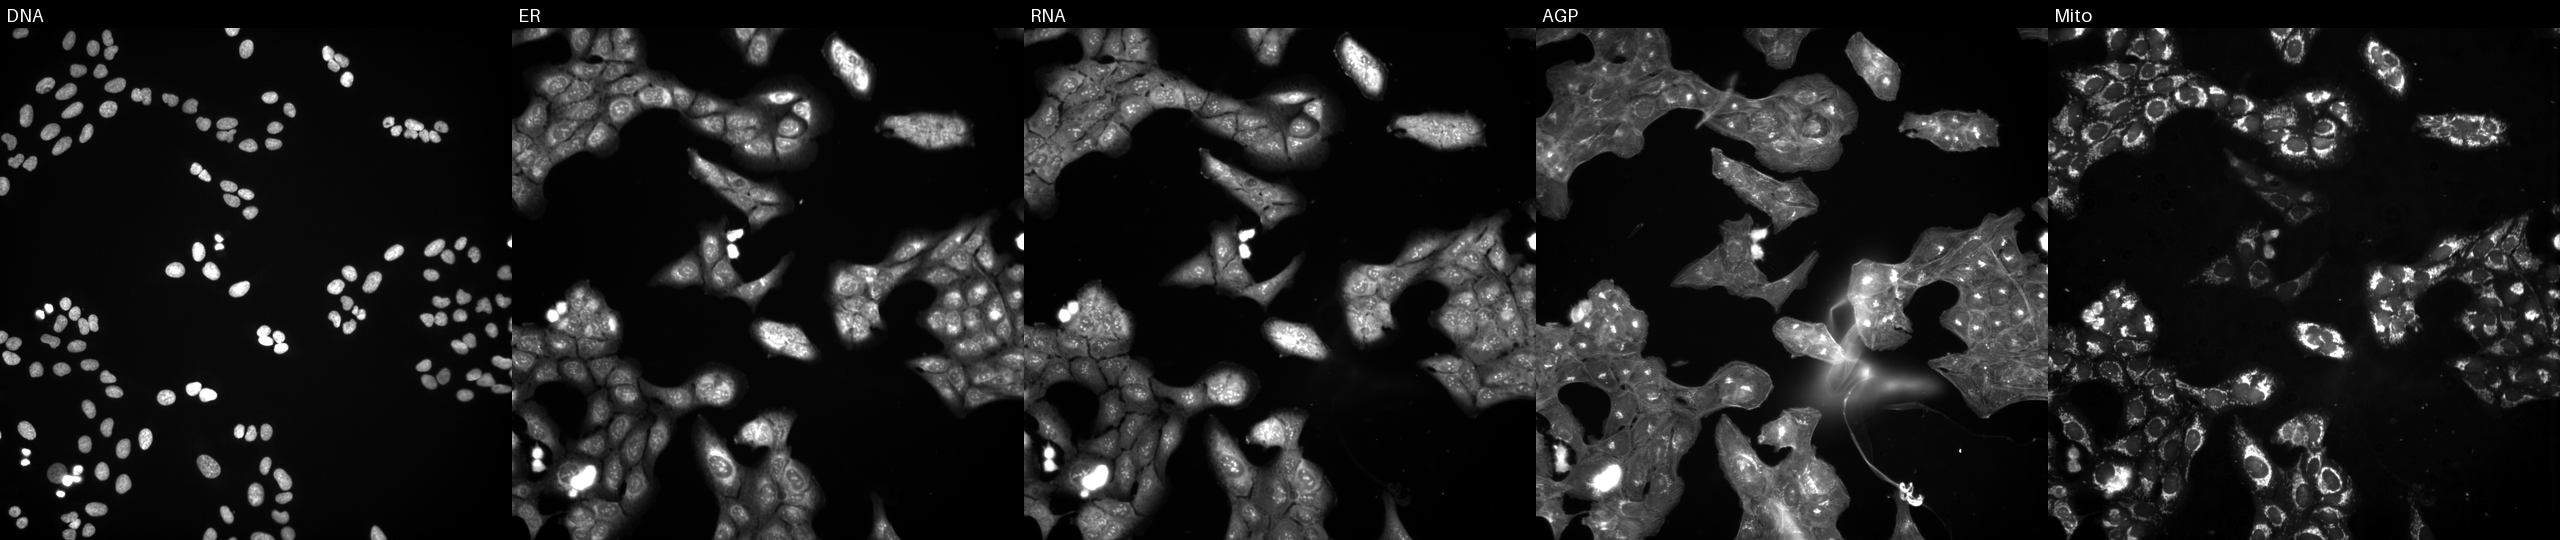
U2OS cells, Cell Painting assay, exposed to a small-molecule compound. Panels show, left to right, Hoechst 33342, concanavalin A, SYTO 14, phalloidin and WGA, MitoTracker. Each panel is percentile-stretched 16-bit fluorescence. Source 3, plate BR5867b3, well F03.